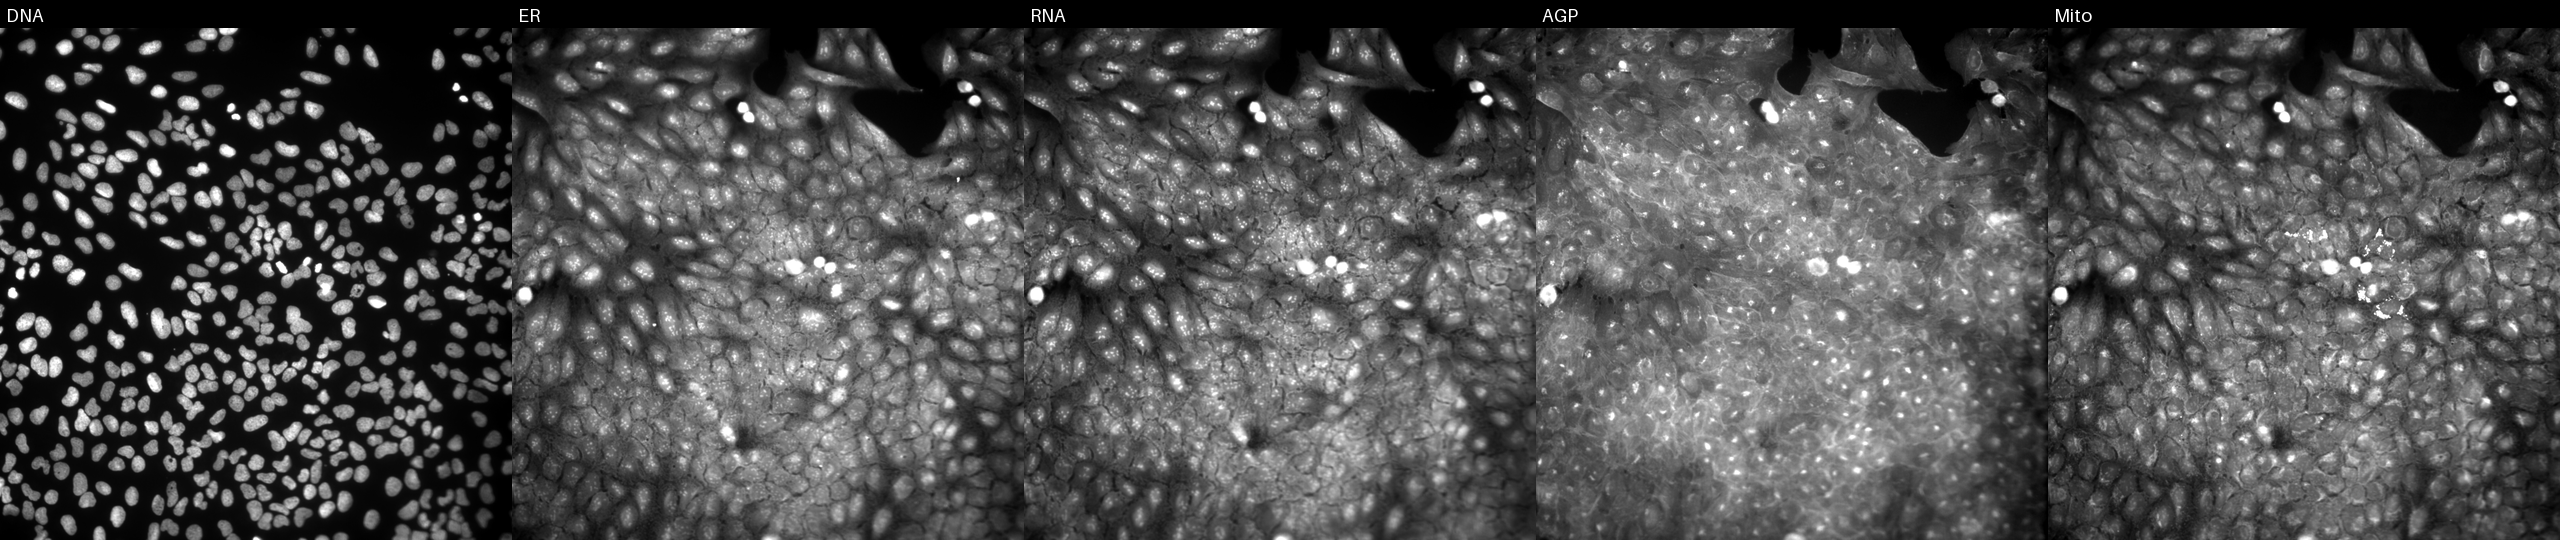
Channels (left→right): DNA, ER, RNA, AGP, and Mito. U2OS osteosarcoma cells treated with a small-molecule compound (InChIKey PRNZEVLFVWJHQZ-UHFFFAOYSA-N). Cell Painting assay, JUMP-CP dataset.